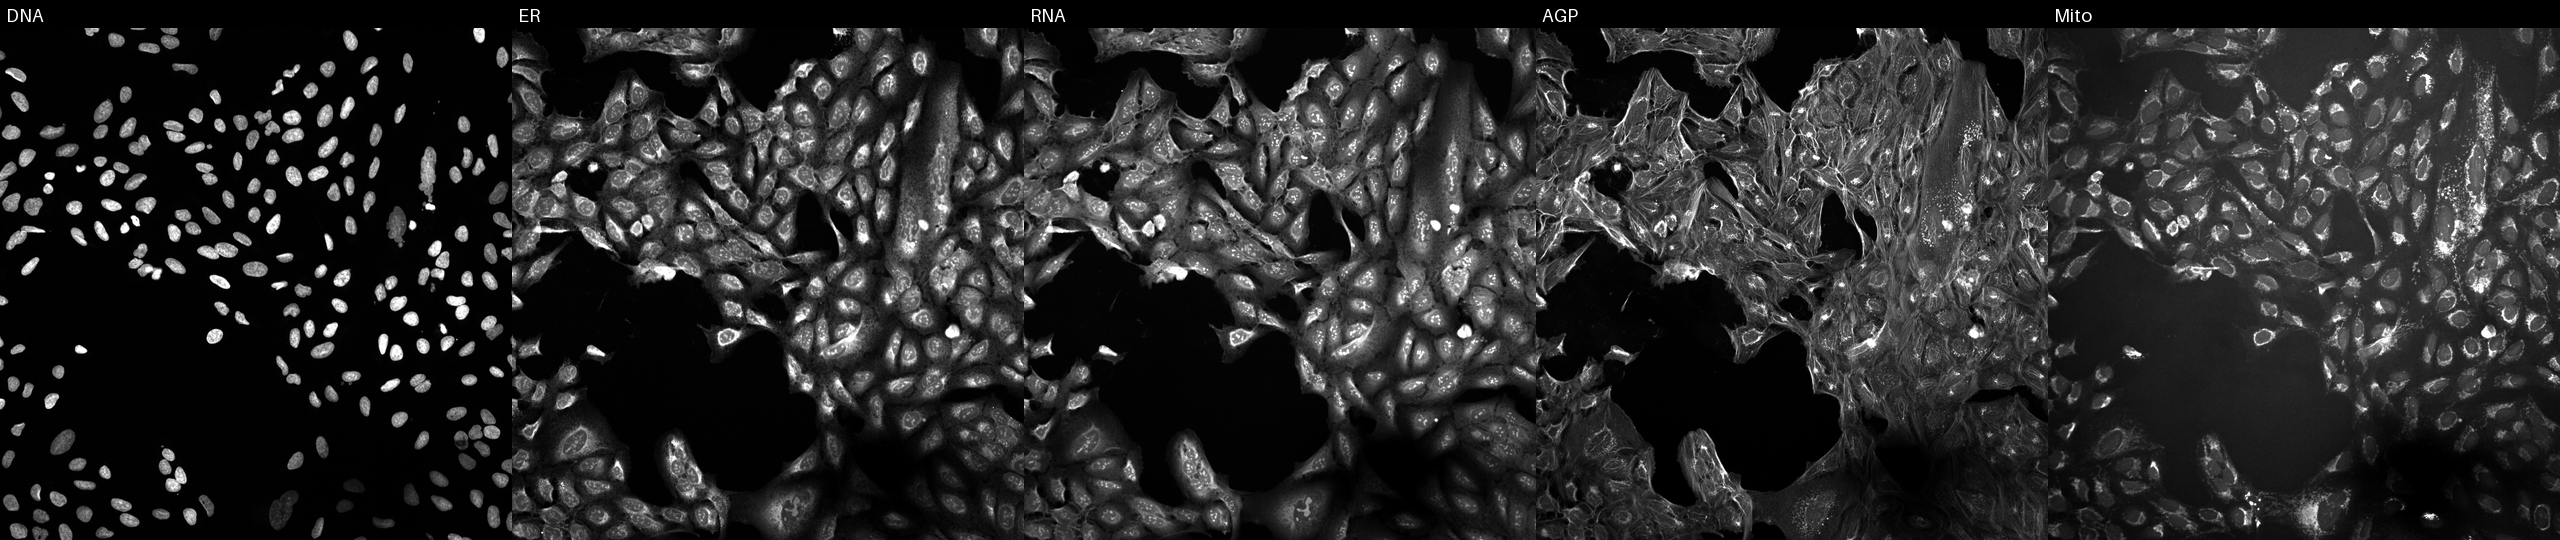
U2OS cells, Cell Painting assay, perturbed with a small-molecule compound [SMILES: CCOc1ccc2nnc(CNS(=O)(=O)c3ccccc3)n2n1]. From left to right: DNA, ER, RNA, AGP, and Mito. Each panel is percentile-stretched 16-bit fluorescence.